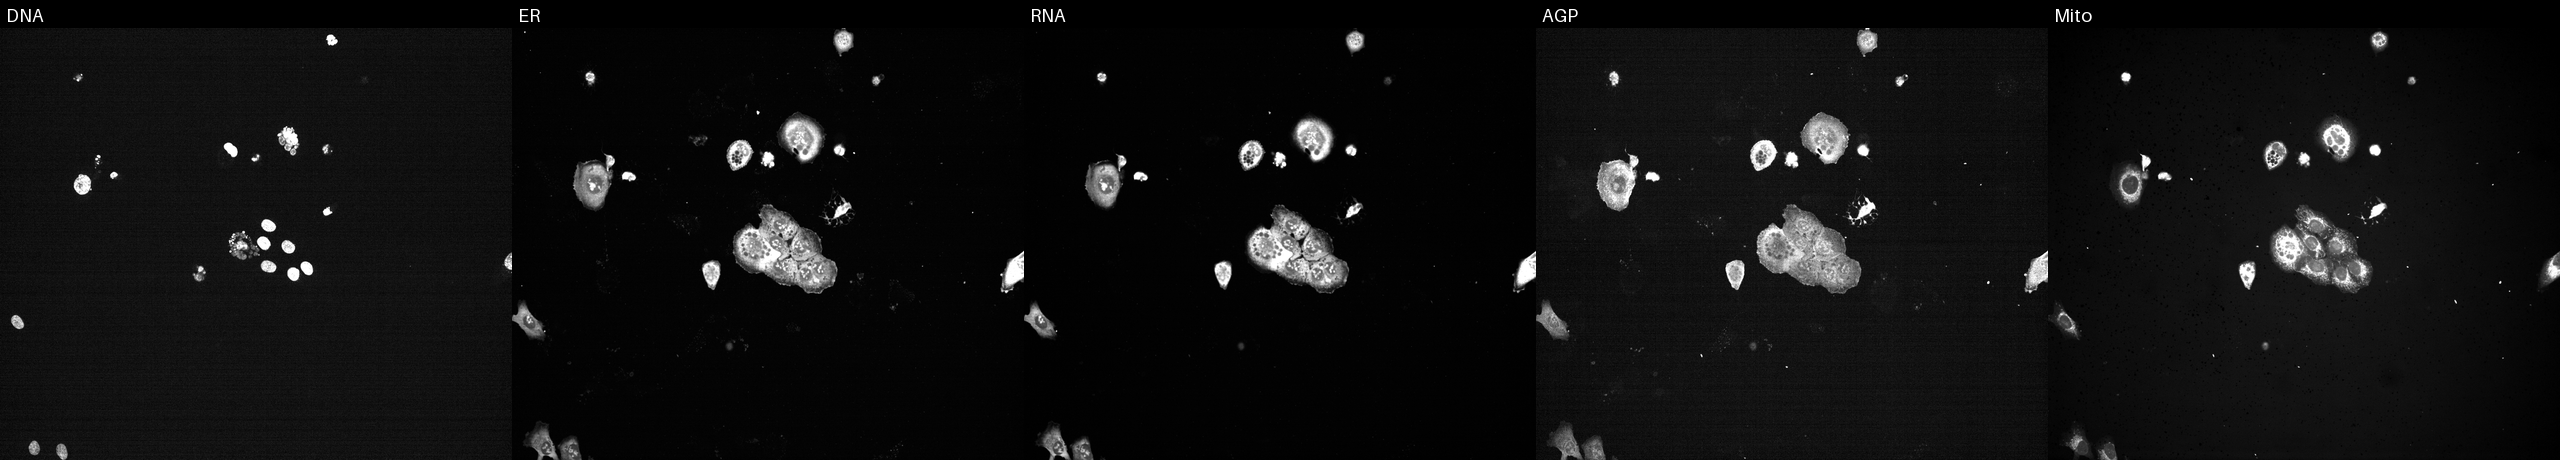
High-content fluorescence microscopy (Cell Painting). Cell line: U2OS. Perturbation: with PLK1 knocked out by CRISPR (positive control) (JUMP id JCP2022_805264). Channels (left→right): Hoechst 33342, concanavalin A, SYTO 14, phalloidin and WGA, MitoTracker. Source 13, plate CP-CC9-R2-02, well P02.